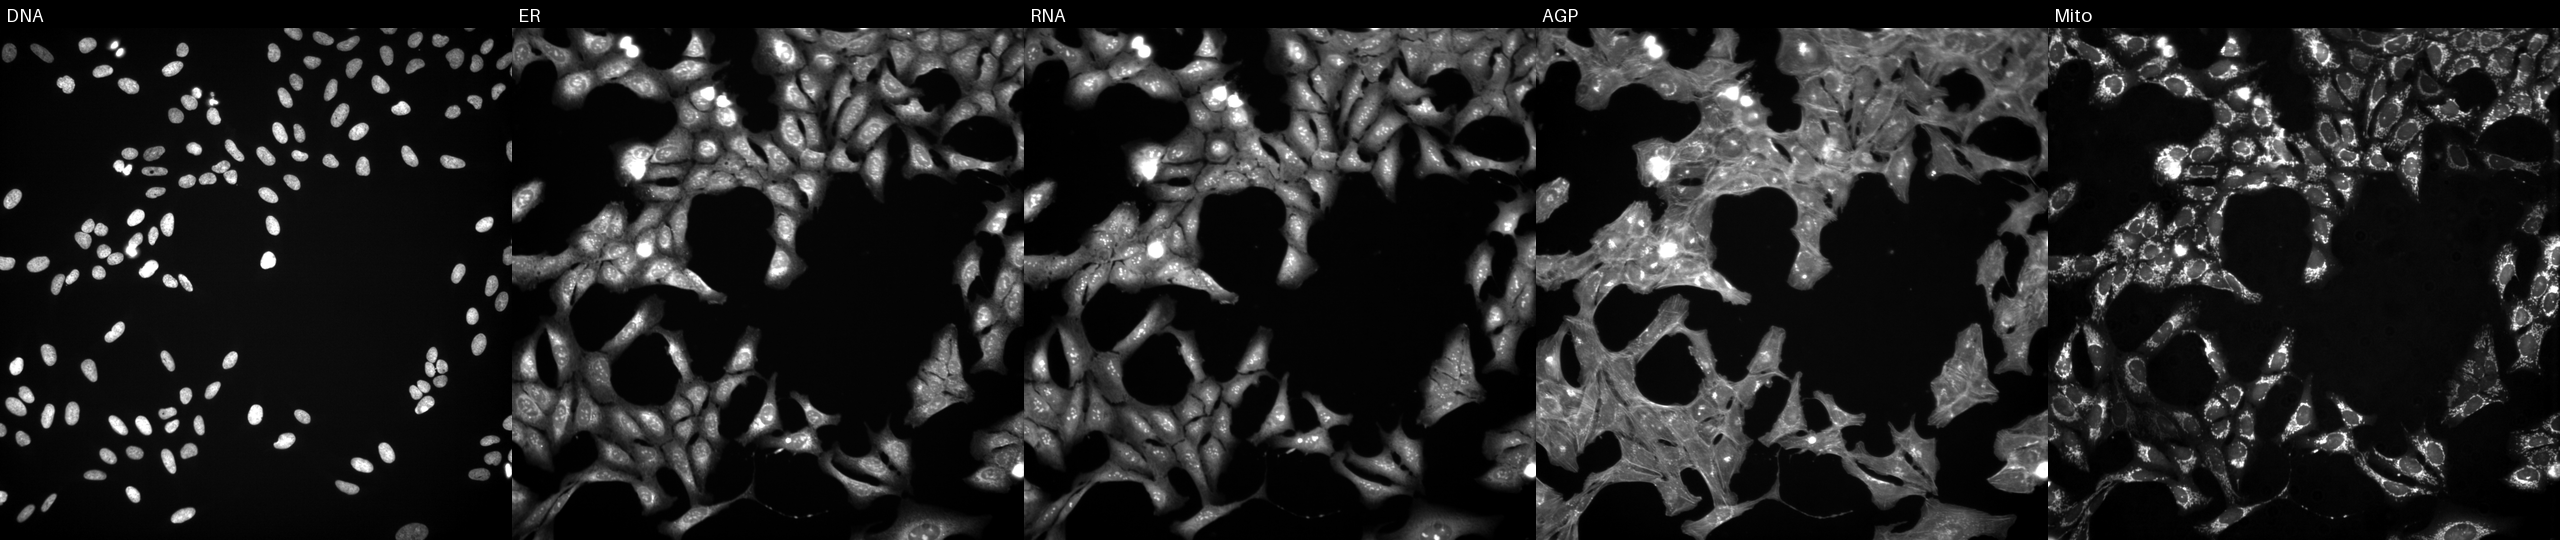
U2OS cells, Cell Painting assay, perturbed with a small-molecule compound (InChIKey XFILPEOLDIKJHX-UHFFFAOYSA-N) [SMILES: CNC(=O)C(Cc1ccccc1)NC(=O)C(CC(C)C)C(CSc1cccs1)C(O)=NO]. Channels (left→right): DNA (nuclei); ER (endoplasmic reticulum); RNA (nucleoli and cytoplasmic RNA); AGP (actin cytoskeleton, Golgi, and plasma membrane); Mito (mitochondria). Each panel is percentile-stretched 16-bit fluorescence. Source 3, plate JCPQC051, well G20.